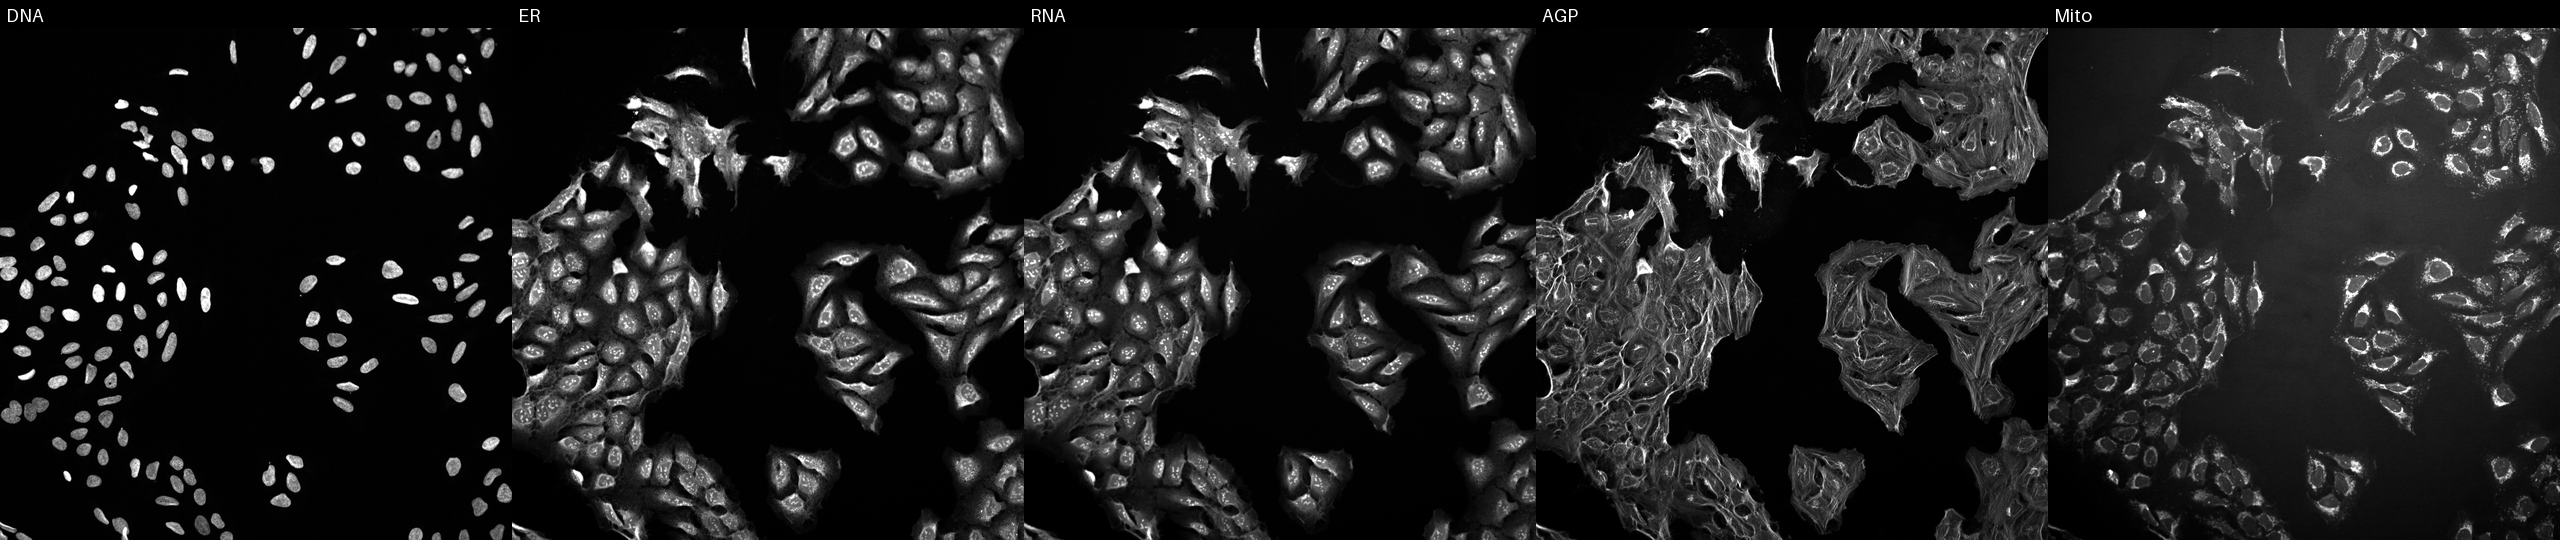
Panels show, left to right, DNA, ER, RNA, AGP, and Mito. U2OS osteosarcoma cells treated with a small-molecule compound (InChIKey YYOOFJZTRCPVFD-UHFFFAOYSA-N). Cell Painting assay, JUMP-CP dataset. Source 10, plate Dest210726-160150, well B06.